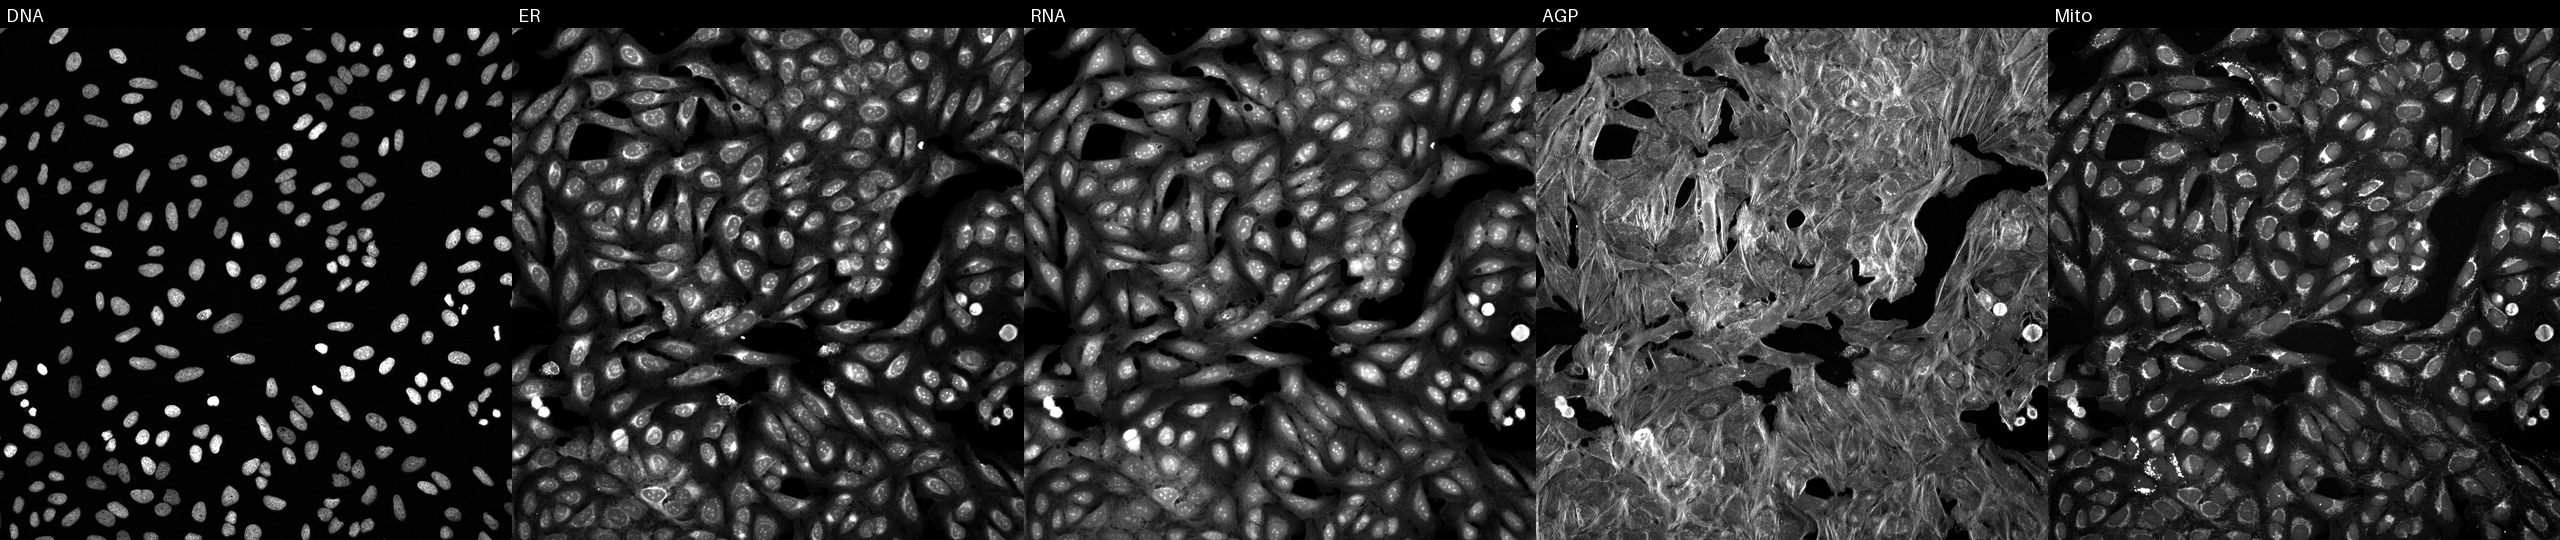
This image strip shows the five Cell Painting channels for a single field of U2OS cells exposed to a small-molecule compound (InChIKey NBHPRWLFLUBAIE-UHFFFAOYSA-N) (JUMP id JCP2022_057881). Channels (left→right): DNA (nuclei); ER (endoplasmic reticulum); RNA (nucleoli and cytoplasmic RNA); AGP (actin cytoskeleton, Golgi, and plasma membrane); Mito (mitochondria). Source 6, plate 110000294901, well I11.